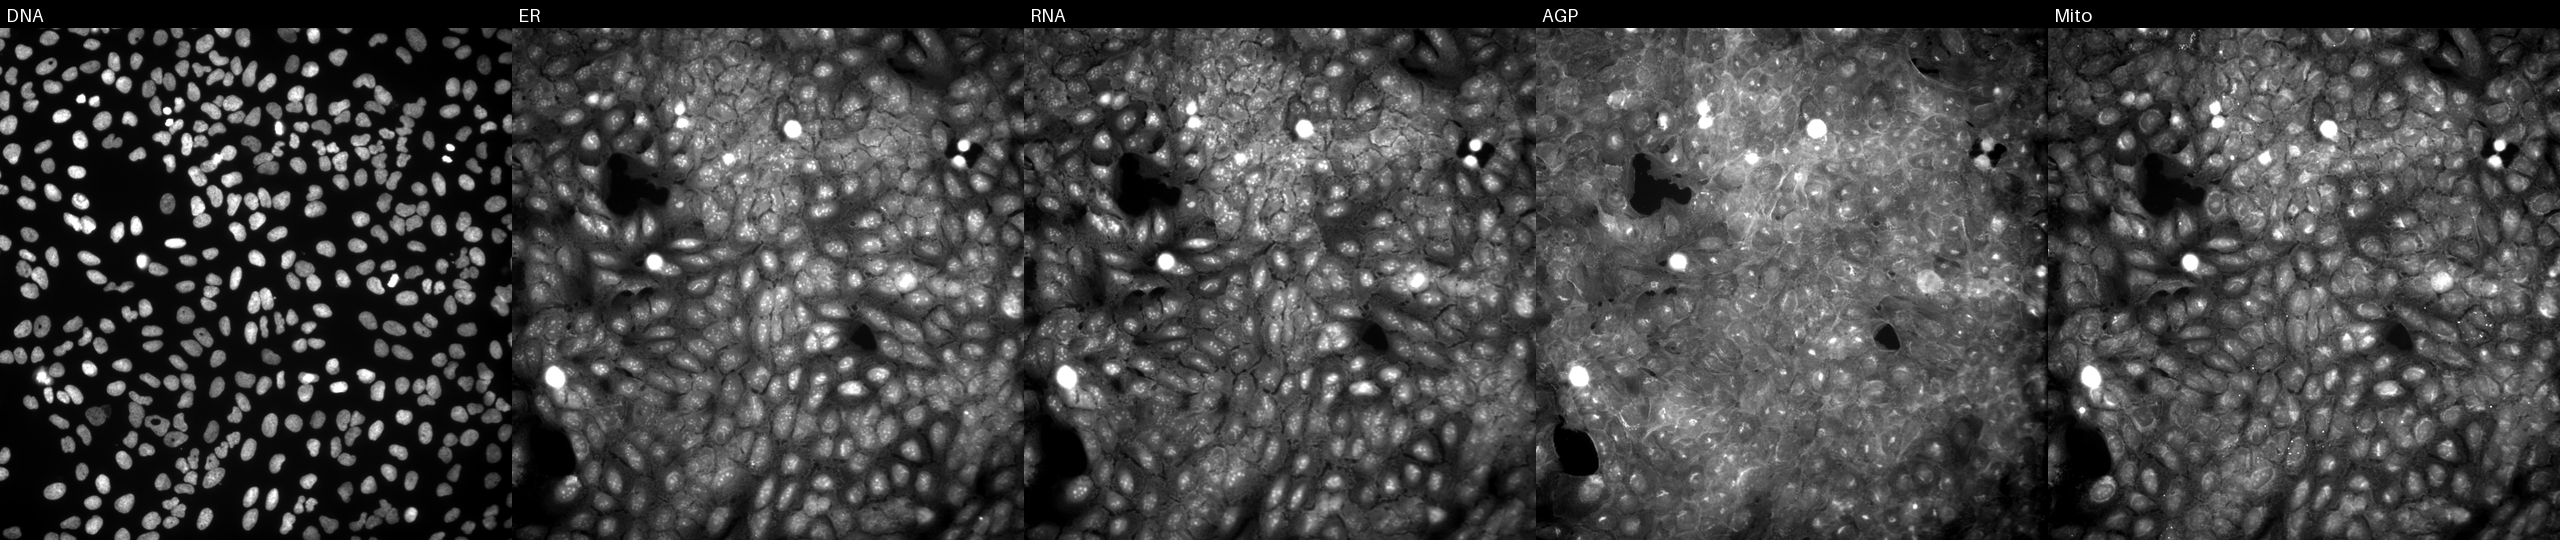
This image strip shows the five Cell Painting channels for a single field of U2OS cells treated with a small-molecule compound (InChIKey UJQFXRIIFNMJQR-UHFFFAOYSA-N) [SMILES: C=CCn1c(SCC(=O)c2cccs2)nnc1-c1cccc(OC)c1]. The five panels, left to right, show DNA (nuclei); ER (endoplasmic reticulum); RNA (nucleoli and cytoplasmic RNA); AGP (actin cytoskeleton, Golgi, and plasma membrane); Mito (mitochondria). Source 9, plate GR00003381, well F29.